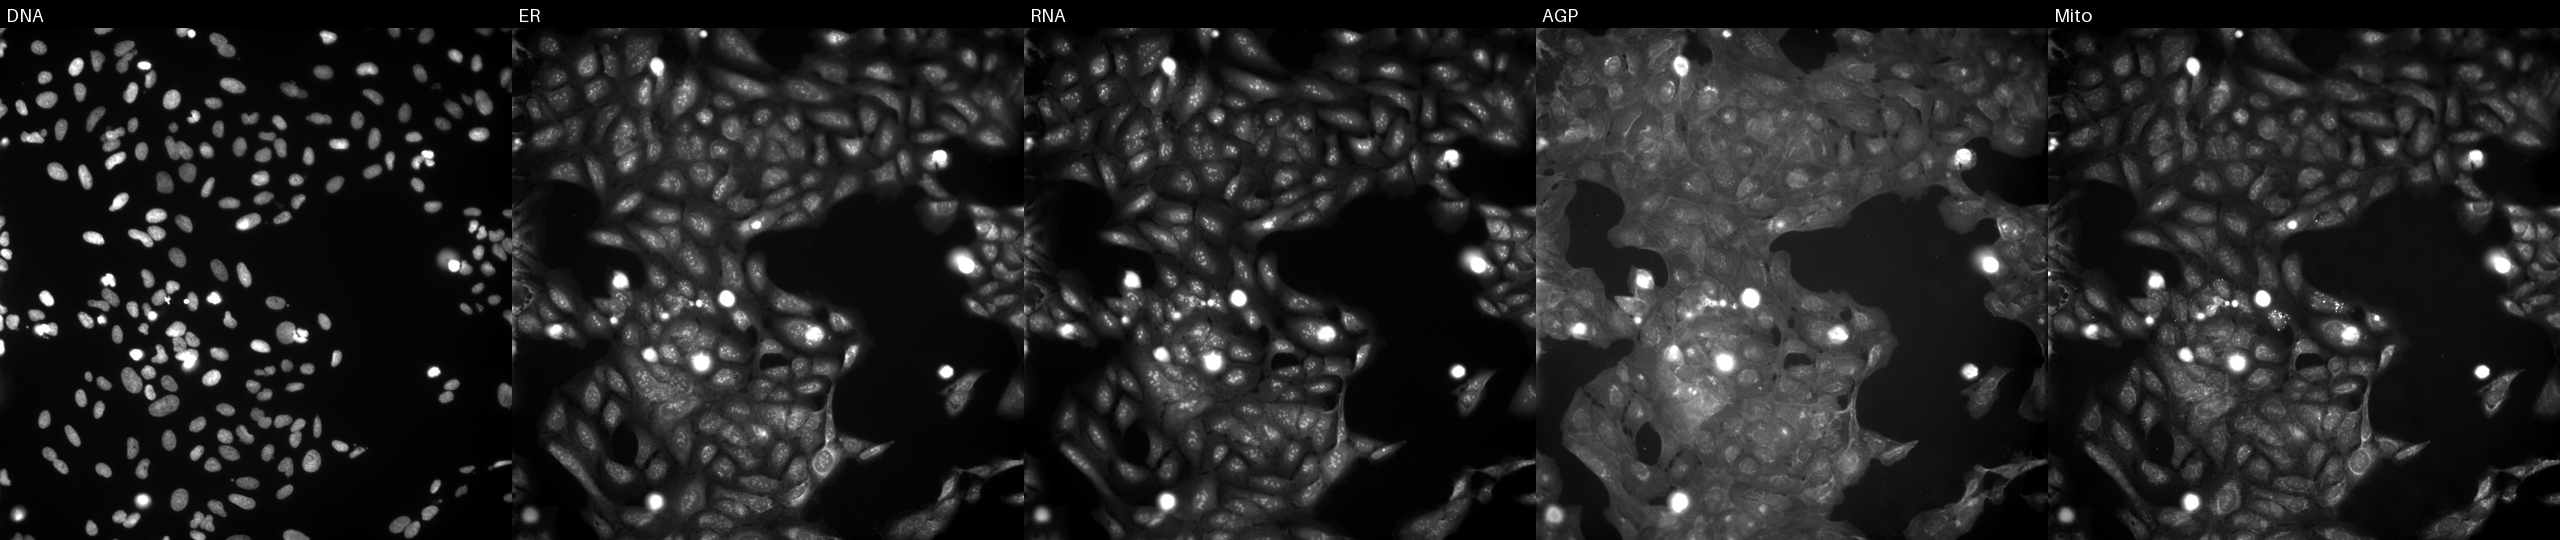
U2OS cells, Cell Painting assay, exposed to a small-molecule compound (InChIKey KIKHOMUPJRRQNU-UHFFFAOYSA-N) [SMILES: COc1cc(C(=O)NCCOc2cc(C)cc(C)c2)c(Br)c(OC)c1OC] (JUMP id JCP2022_044809). Panels show, left to right, Hoechst 33342, concanavalin A, SYTO 14, phalloidin and WGA, MitoTracker. Each panel is percentile-stretched 16-bit fluorescence.